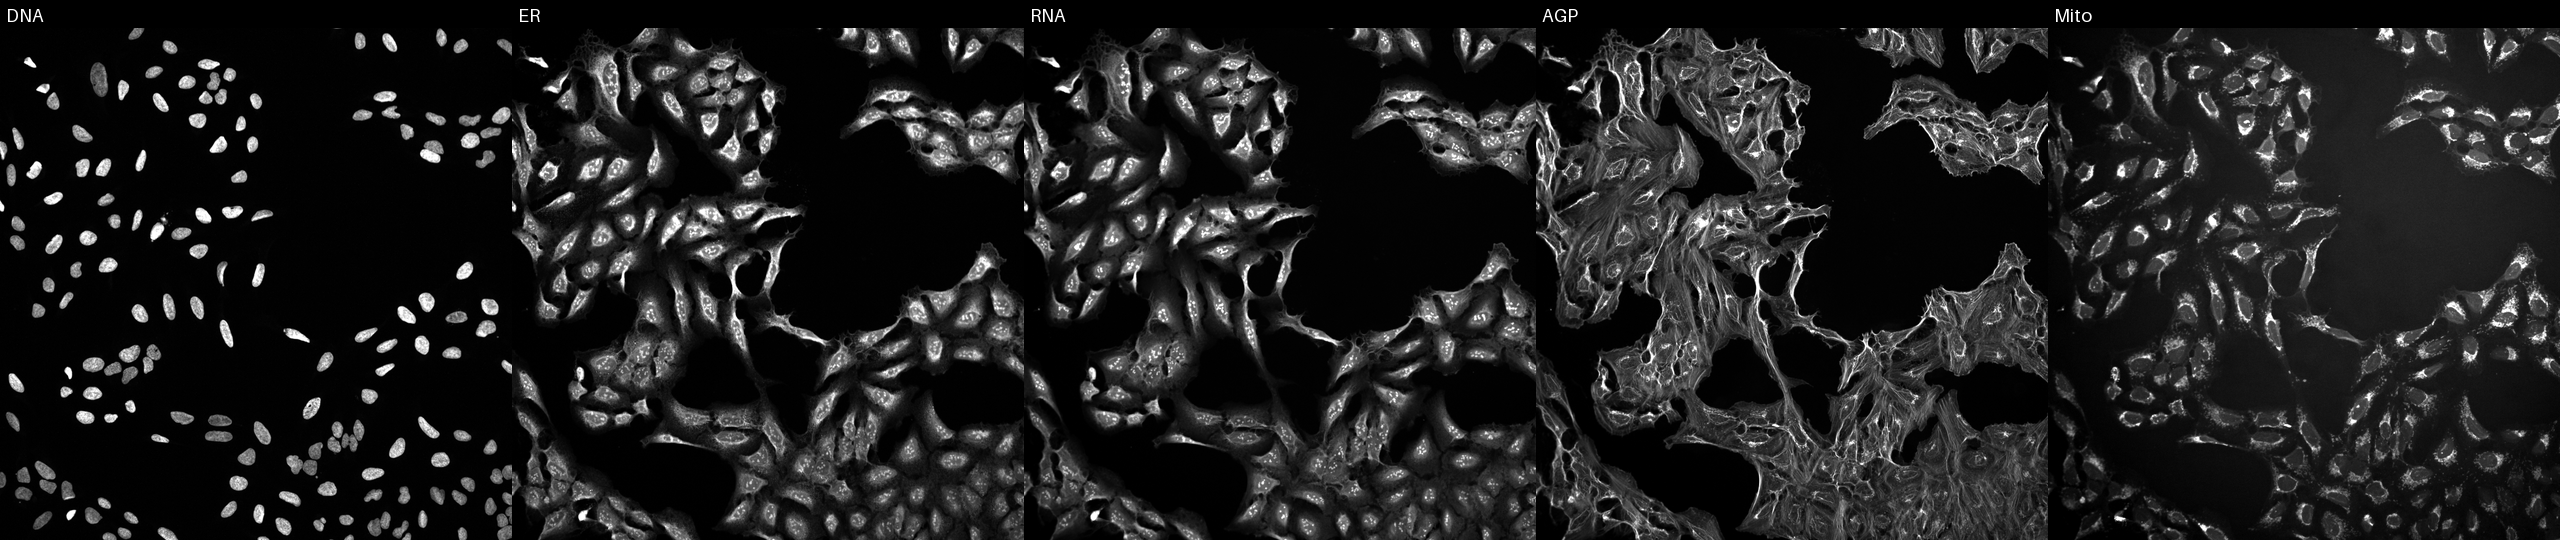
JUMP Cell Painting — TARGET2 plate. U2OS cells exposed to DMSO alone as a negative control. From left to right: DNA (nuclei); ER (endoplasmic reticulum); RNA (nucleoli and cytoplasmic RNA); AGP (actin cytoskeleton, Golgi, and plasma membrane); Mito (mitochondria).